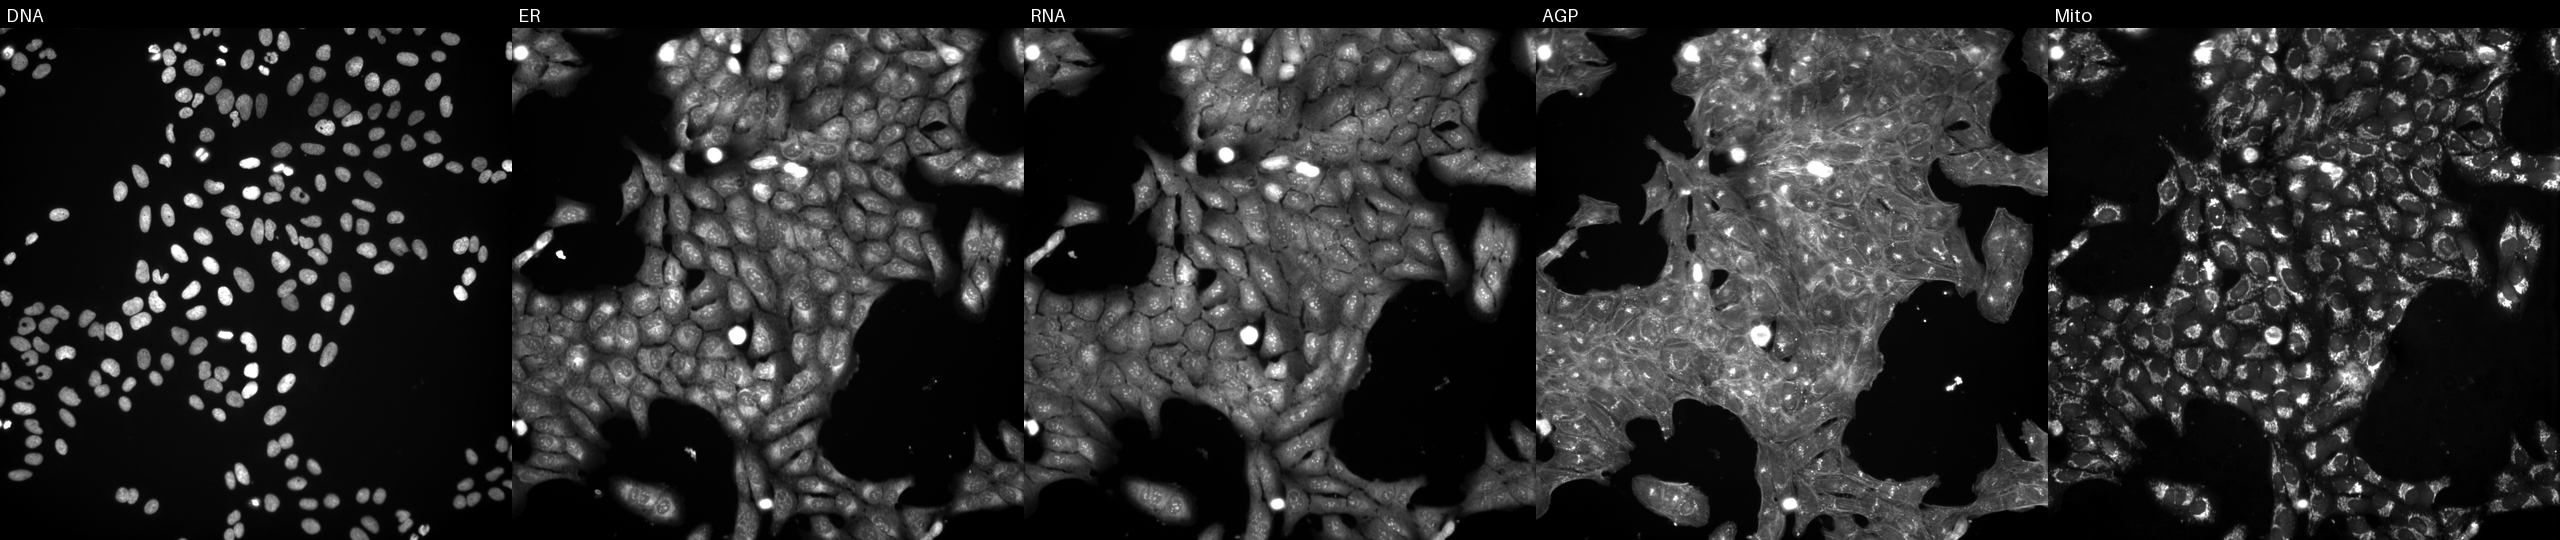
U2OS cells, Cell Painting assay, perturbed with a small-molecule compound [SMILES: CN1CCN(c2ccc(C=C(C#N)c3ccccc3Br)cc2)CC1]. From left to right: DNA, ER, RNA, AGP, and Mito. Each panel is percentile-stretched 16-bit fluorescence.